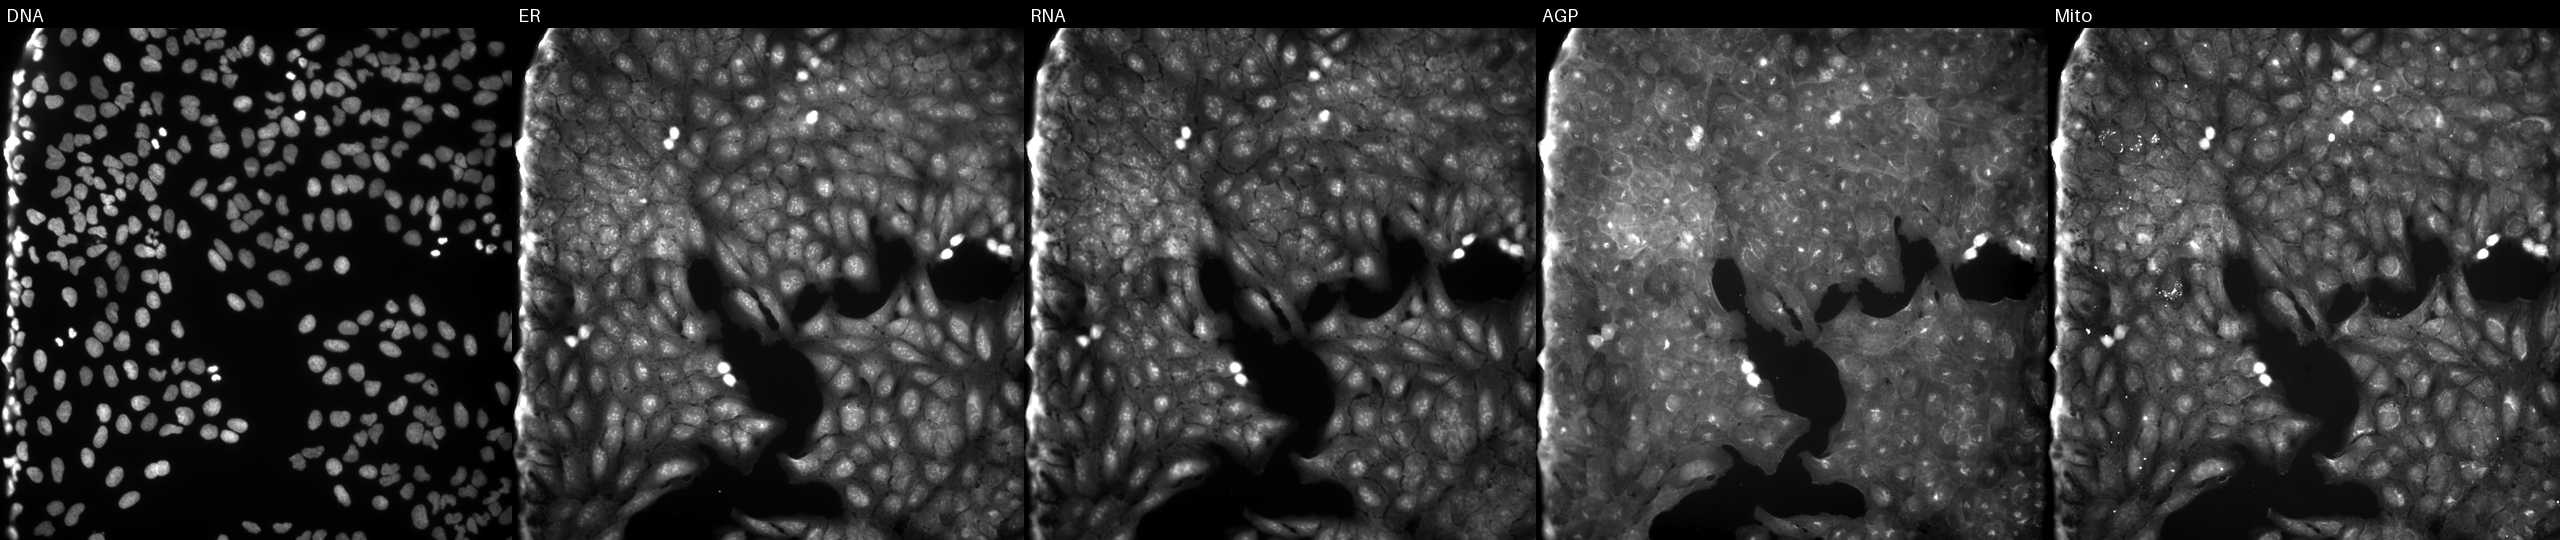
Five-channel Cell Painting image of U2OS cells treated with a small-molecule compound (InChIKey YXJJSHOMDYVRSV-UHFFFAOYSA-N) (JUMP id JCP2022_111498). The five panels, left to right, show DNA, ER, RNA, AGP, and Mito.